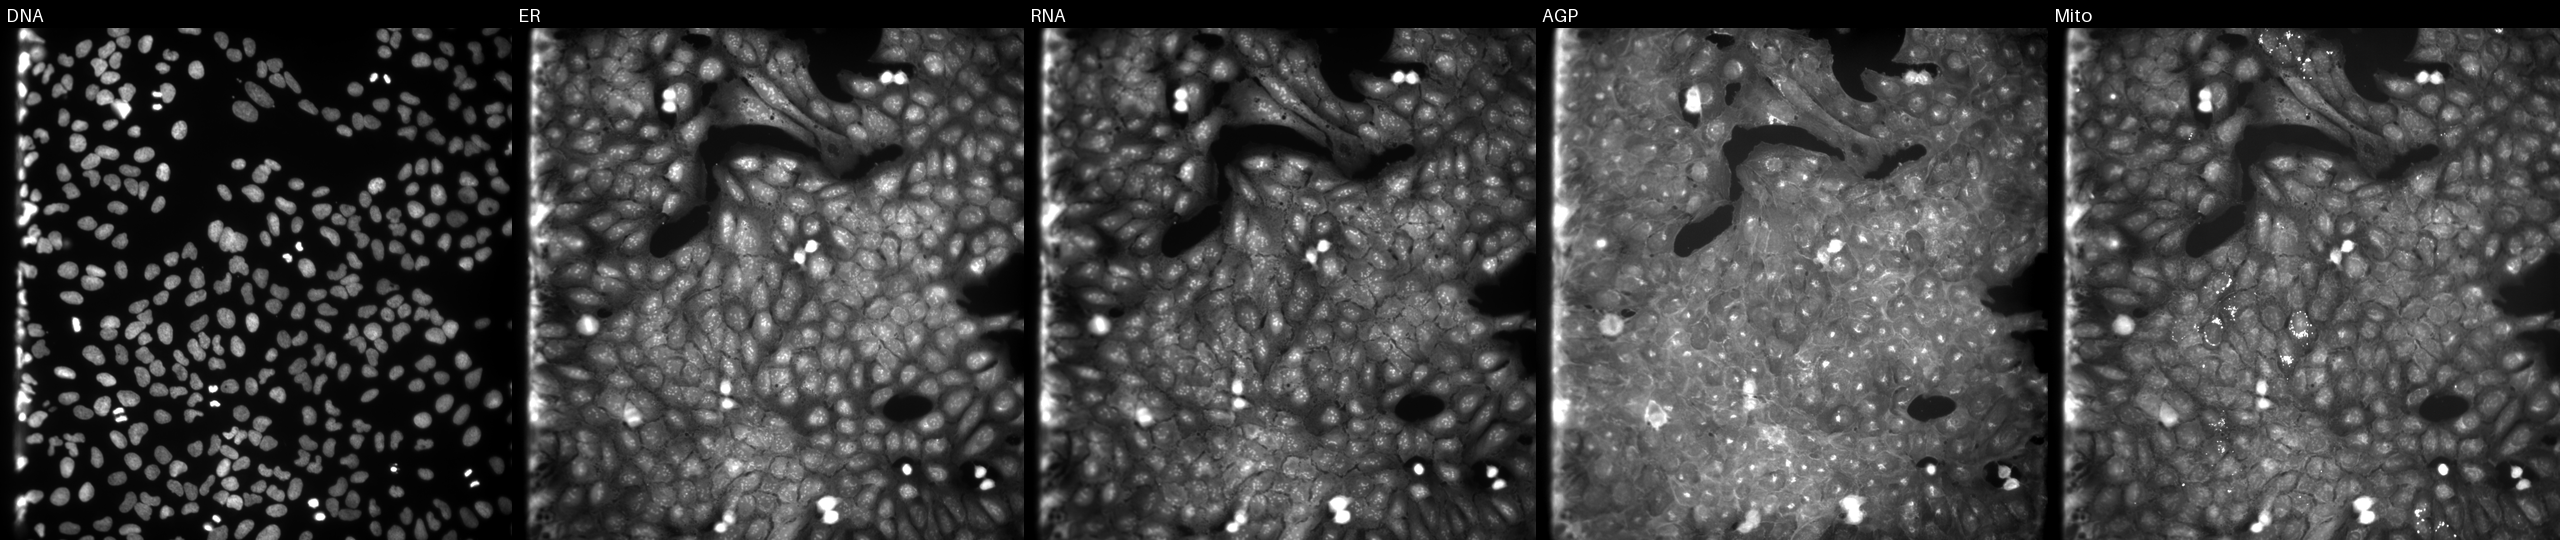
High-content fluorescence microscopy (Cell Painting). Cell line: U2OS. Perturbation: treated with DMSO vehicle only (negative control) (JUMP id JCP2022_033924). Panels show, left to right, Hoechst 33342, concanavalin A, SYTO 14, phalloidin and WGA, MitoTracker. Source 9, plate GR00003381, well K02.